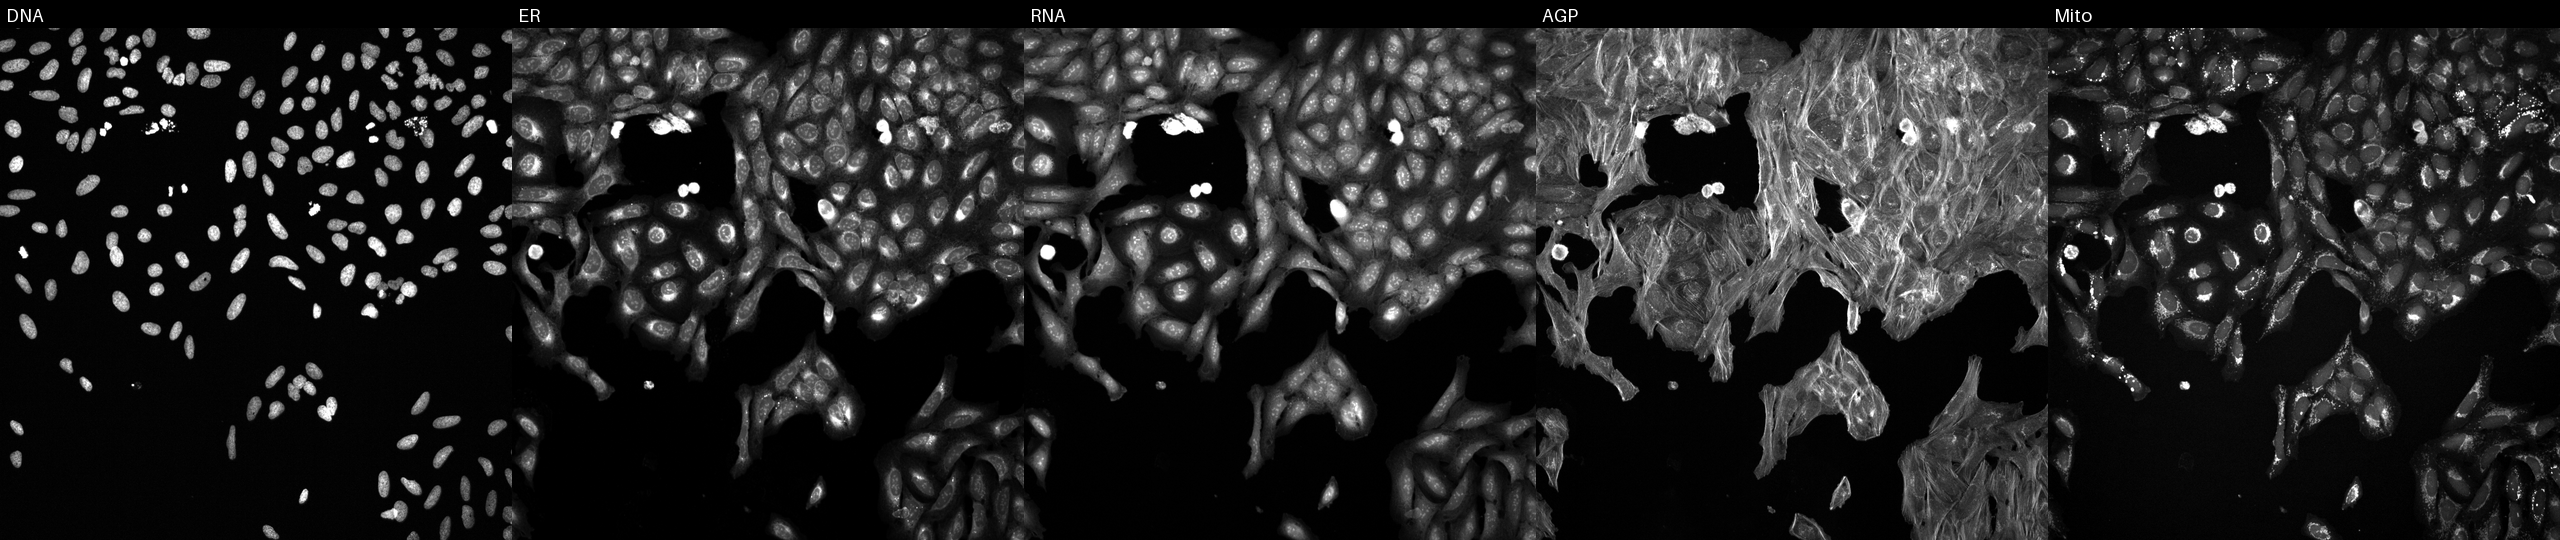
This image strip shows the five Cell Painting channels for a single field of U2OS cells treated with a small-molecule compound (InChIKey URGASTXARAAQJB-UHFFFAOYSA-N). From left to right: DNA (nuclei); ER (endoplasmic reticulum); RNA (nucleoli and cytoplasmic RNA); AGP (actin cytoskeleton, Golgi, and plasma membrane); Mito (mitochondria). Source 6, plate 110000293083, well O06.